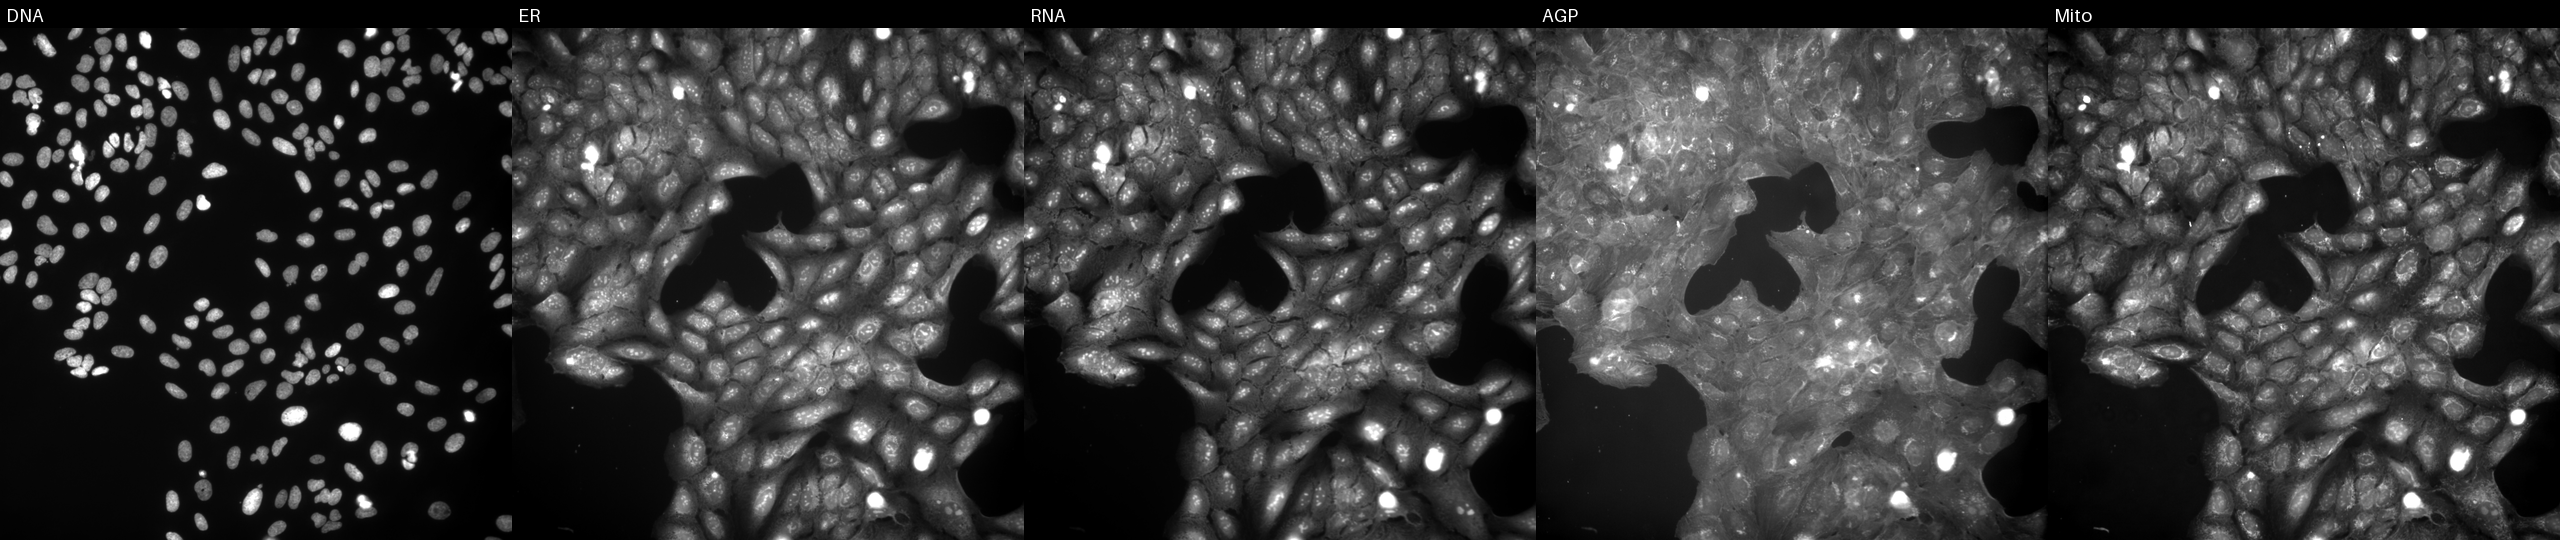
U2OS cells, Cell Painting assay, exposed to a small-molecule compound (InChIKey JHZNFRUVABFCJF-UHFFFAOYSA-N). Panels show, left to right, DNA, ER, RNA, AGP, and Mito. Each panel is percentile-stretched 16-bit fluorescence. Source 9, plate GR00003382, well G33.